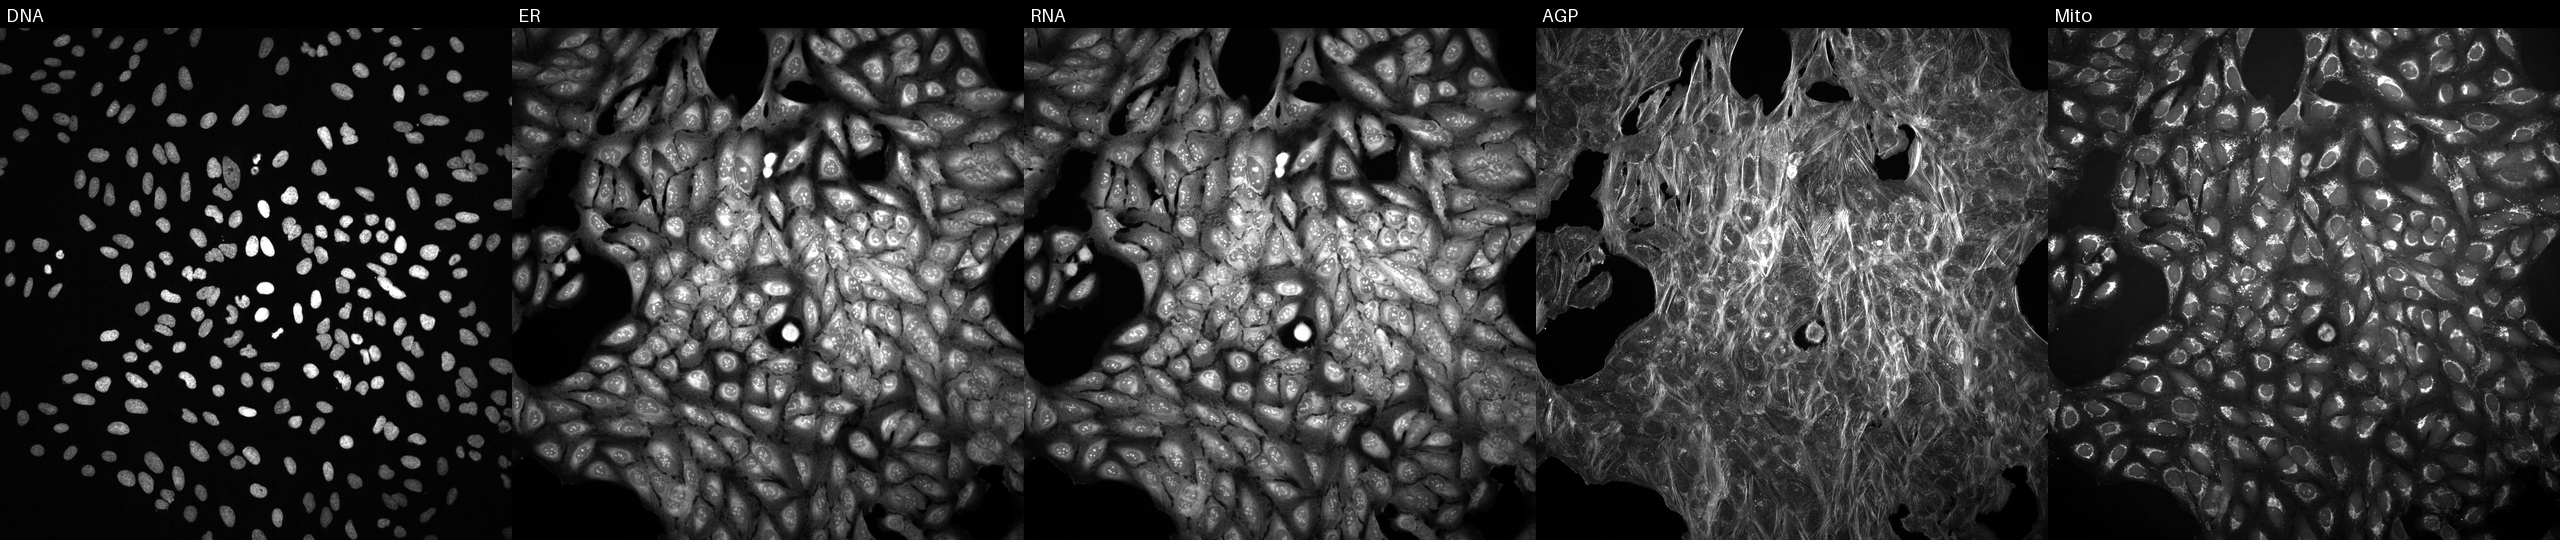
High-content fluorescence microscopy (Cell Painting). Cell line: U2OS. Perturbation: exposed to DMSO alone as a negative control (JUMP id JCP2022_033924). Panels show, left to right, Hoechst 33342, concanavalin A, SYTO 14, phalloidin and WGA, MitoTracker.